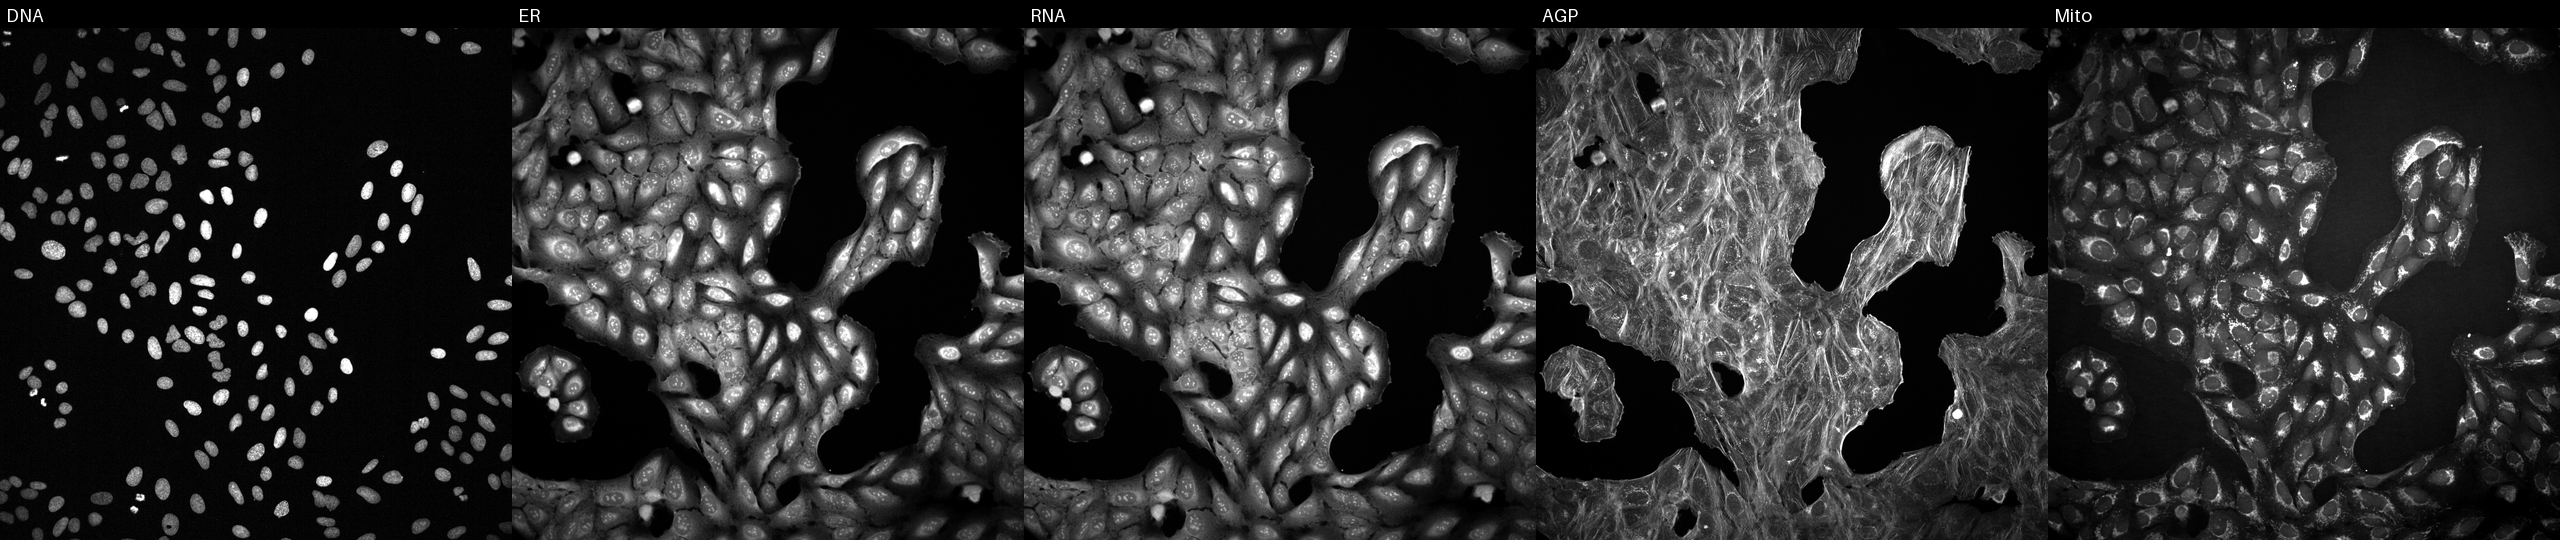
U2OS cells, Cell Painting assay, exposed to a small-molecule compound (InChIKey AQXAMDTXSACVFN-UHFFFAOYSA-N) (JUMP id JCP2022_003235). Channels (left→right): Hoechst 33342, concanavalin A, SYTO 14, phalloidin and WGA, MitoTracker. Each panel is percentile-stretched 16-bit fluorescence. Source 2, plate 1053601756, well C07.